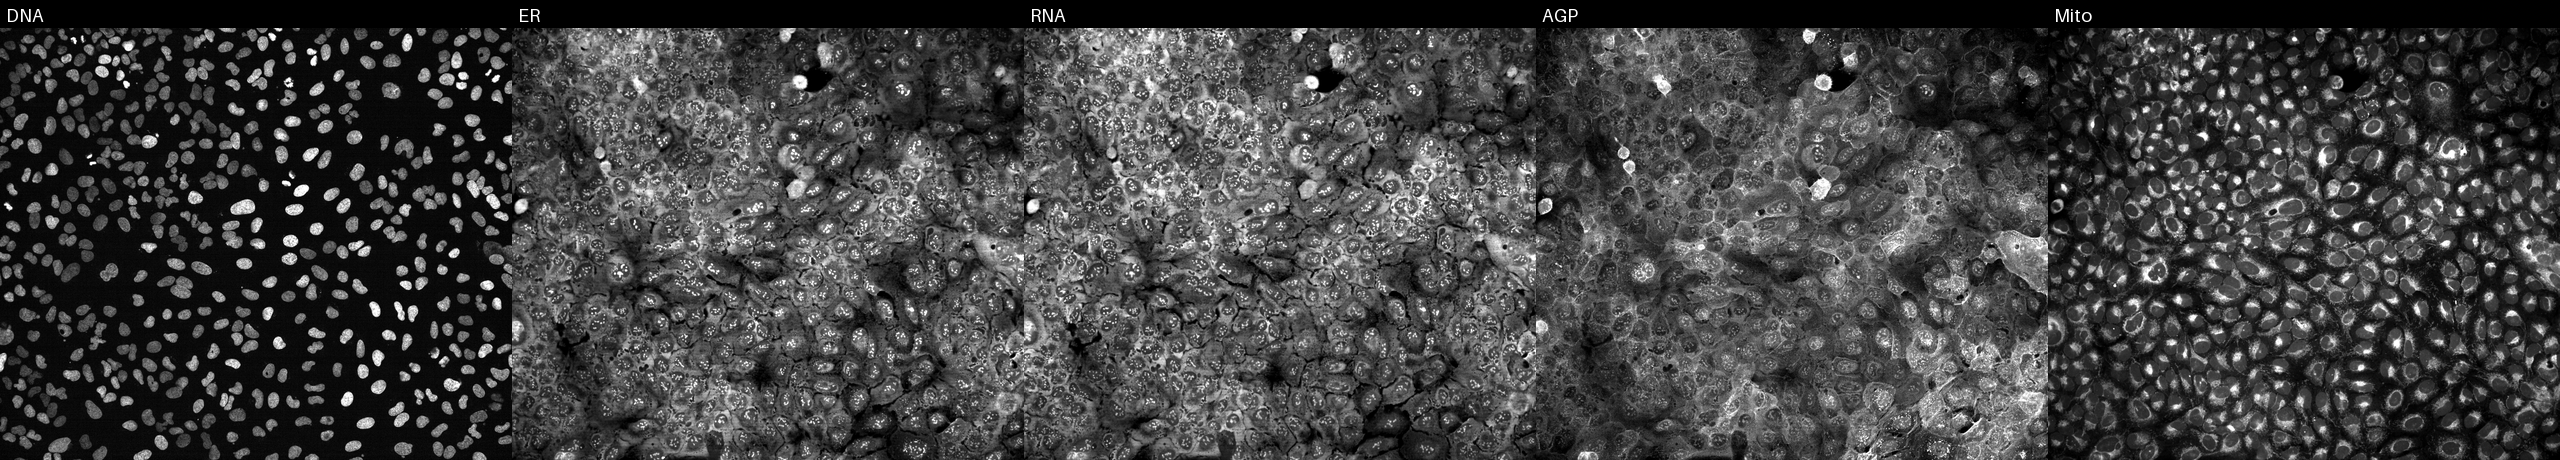
U2OS cells, Cell Painting assay, following CRISPR knockout of ACIN1. Channels (left→right): Hoechst 33342, concanavalin A, SYTO 14, phalloidin and WGA, MitoTracker. Each panel is percentile-stretched 16-bit fluorescence.